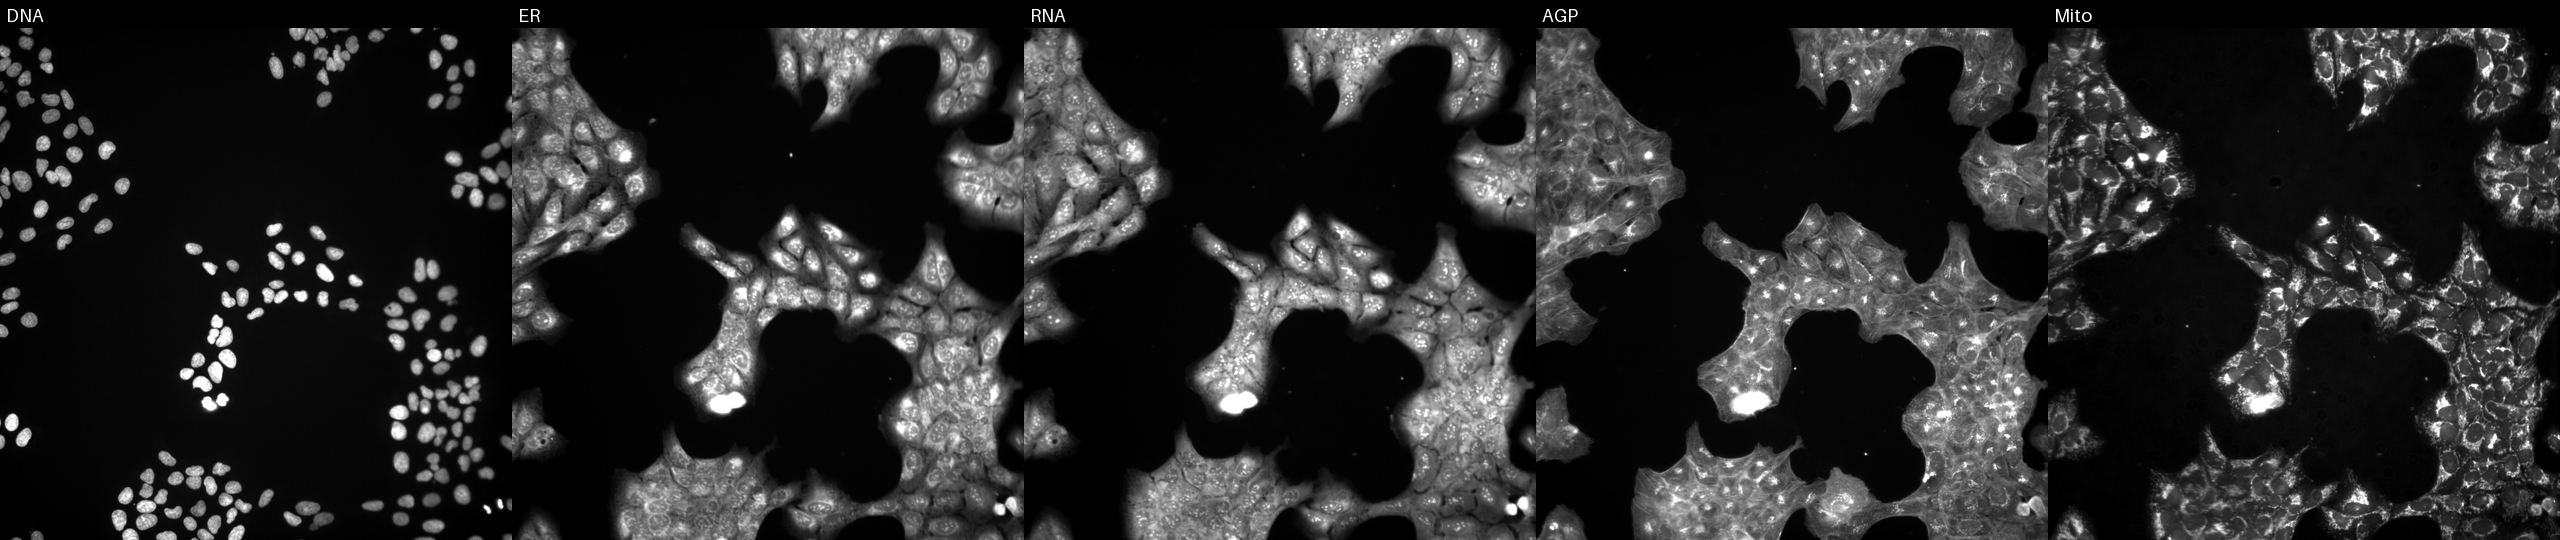
JUMP Cell Painting — COMPOUND plate. U2OS cells treated with LY2109761 (positive-control compound). From left to right: DNA, ER, RNA, AGP, and Mito.